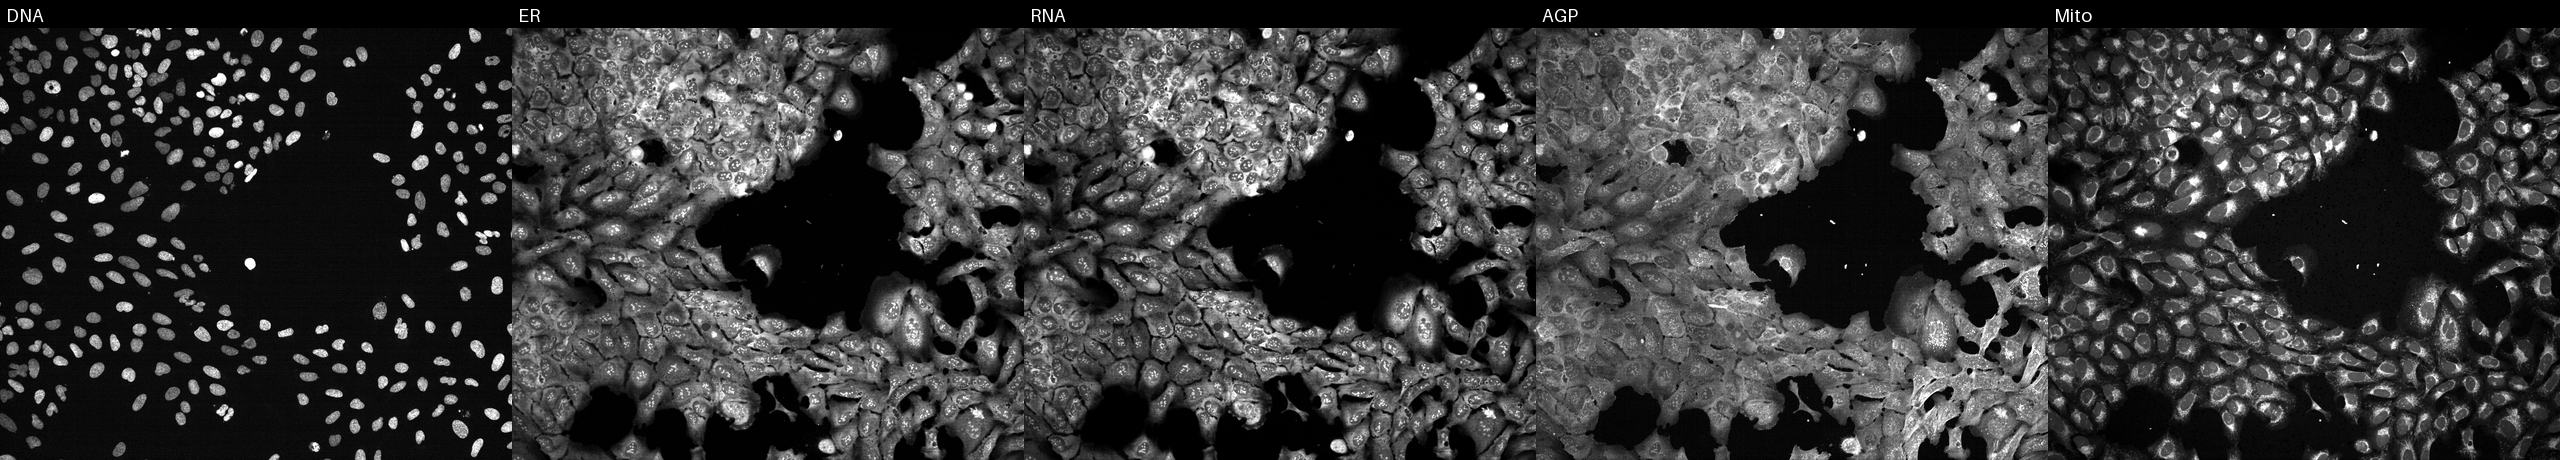
High-content fluorescence microscopy (Cell Painting). Cell line: U2OS. Perturbation: with AGO2 knocked out by CRISPR (JUMP id JCP2022_800311). From left to right: DNA, ER, RNA, AGP, and Mito.